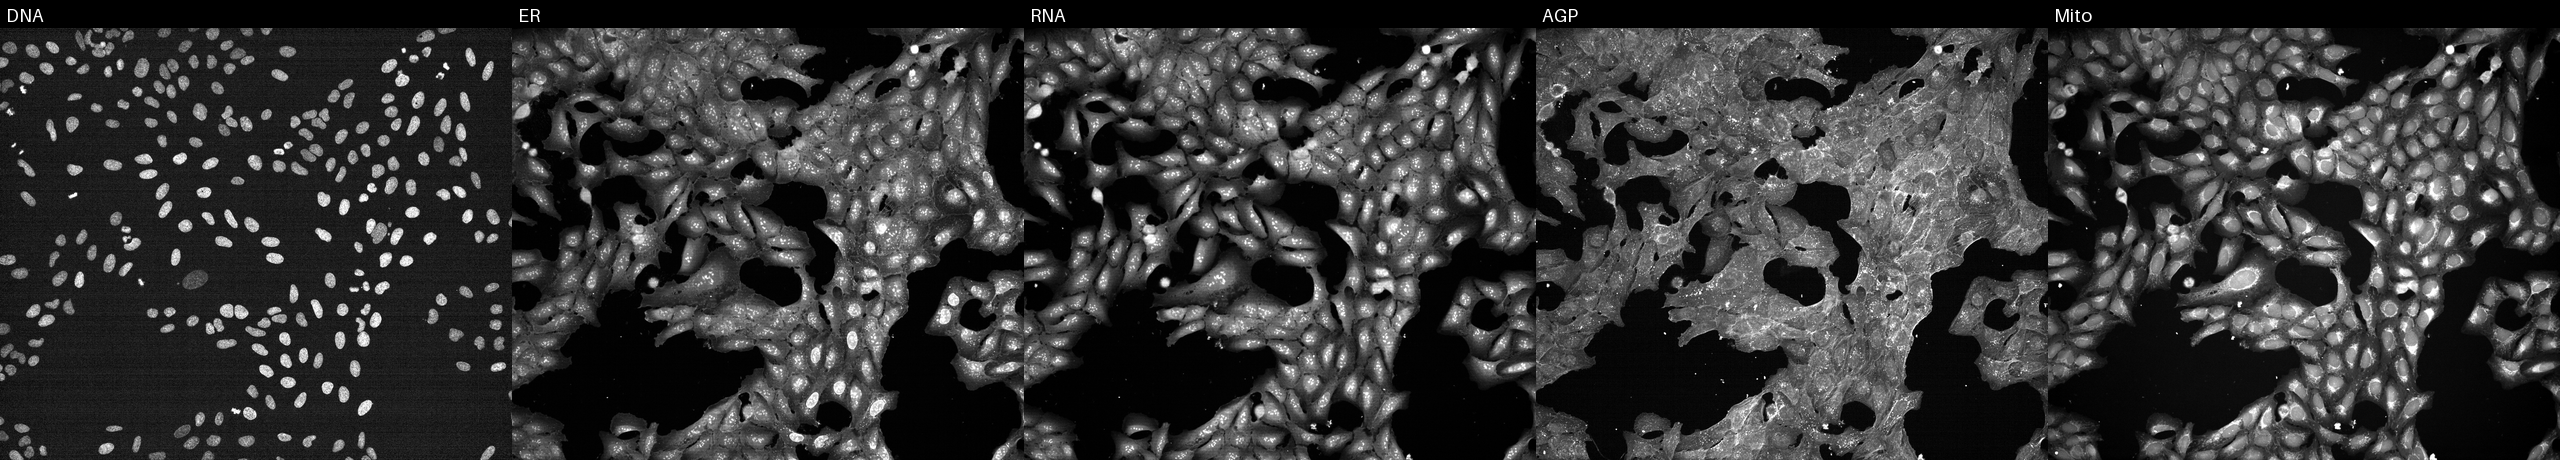
High-content fluorescence microscopy (Cell Painting). Cell line: U2OS. Perturbation: treated with DMSO vehicle only (negative control) (JUMP id JCP2022_033924). From left to right: DNA (nuclei); ER (endoplasmic reticulum); RNA (nucleoli and cytoplasmic RNA); AGP (actin cytoskeleton, Golgi, and plasma membrane); Mito (mitochondria). Source 7, plate CP1-SC1-25, well J12.